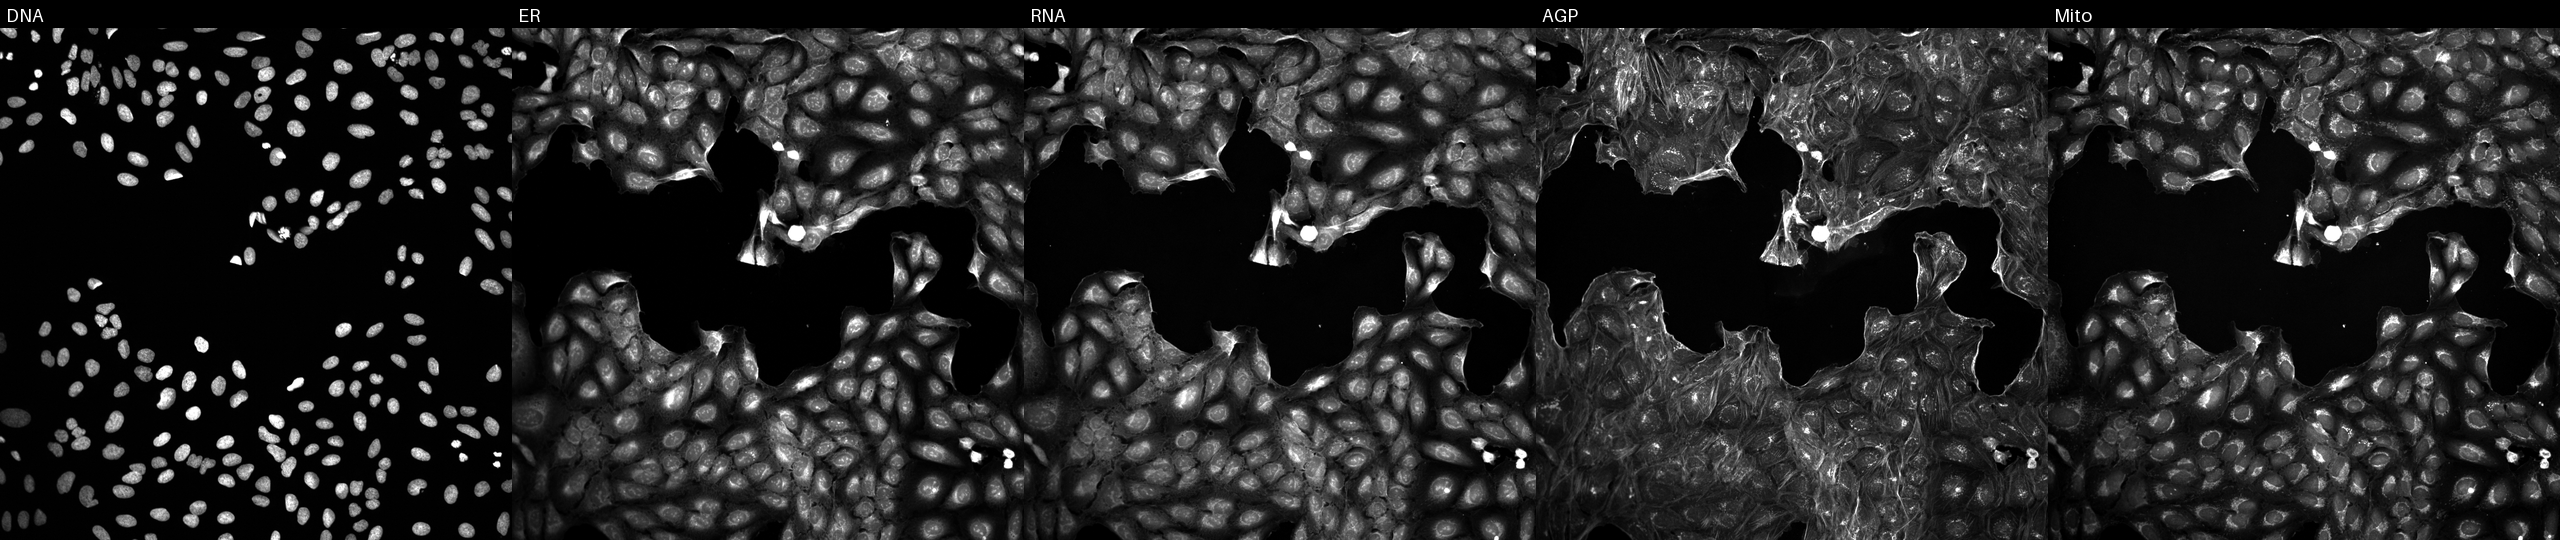
High-content fluorescence microscopy (Cell Painting). Cell line: U2OS. Perturbation: treated with a small-molecule compound (InChIKey XORFOYQESUFAKW-UHFFFAOYSA-N) [SMILES: O=C(NCc1ccccc1F)c1ccc(Cn2c(C(F)(F)F)nc3cccnc32)cc1] (JUMP id JCP2022_105026). Panels show, left to right, Hoechst 33342, concanavalin A, SYTO 14, phalloidin and WGA, MitoTracker. Source 5, plate APTJUM106, well A03.